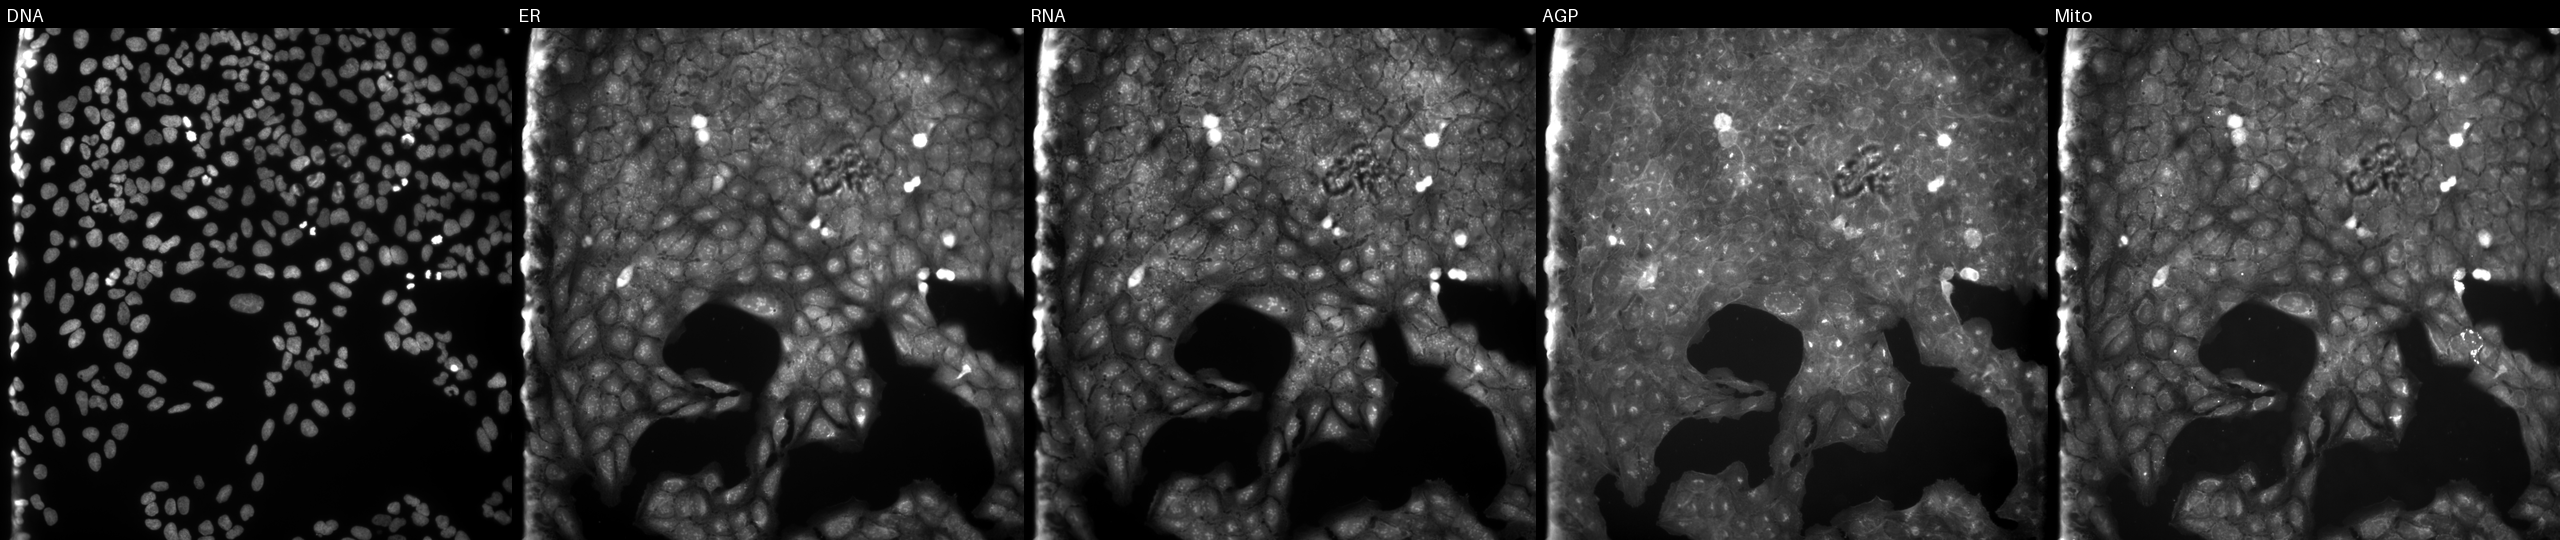
U2OS cells, Cell Painting assay, perturbed with a small-molecule compound. The five panels, left to right, show DNA, ER, RNA, AGP, and Mito. Each panel is percentile-stretched 16-bit fluorescence.